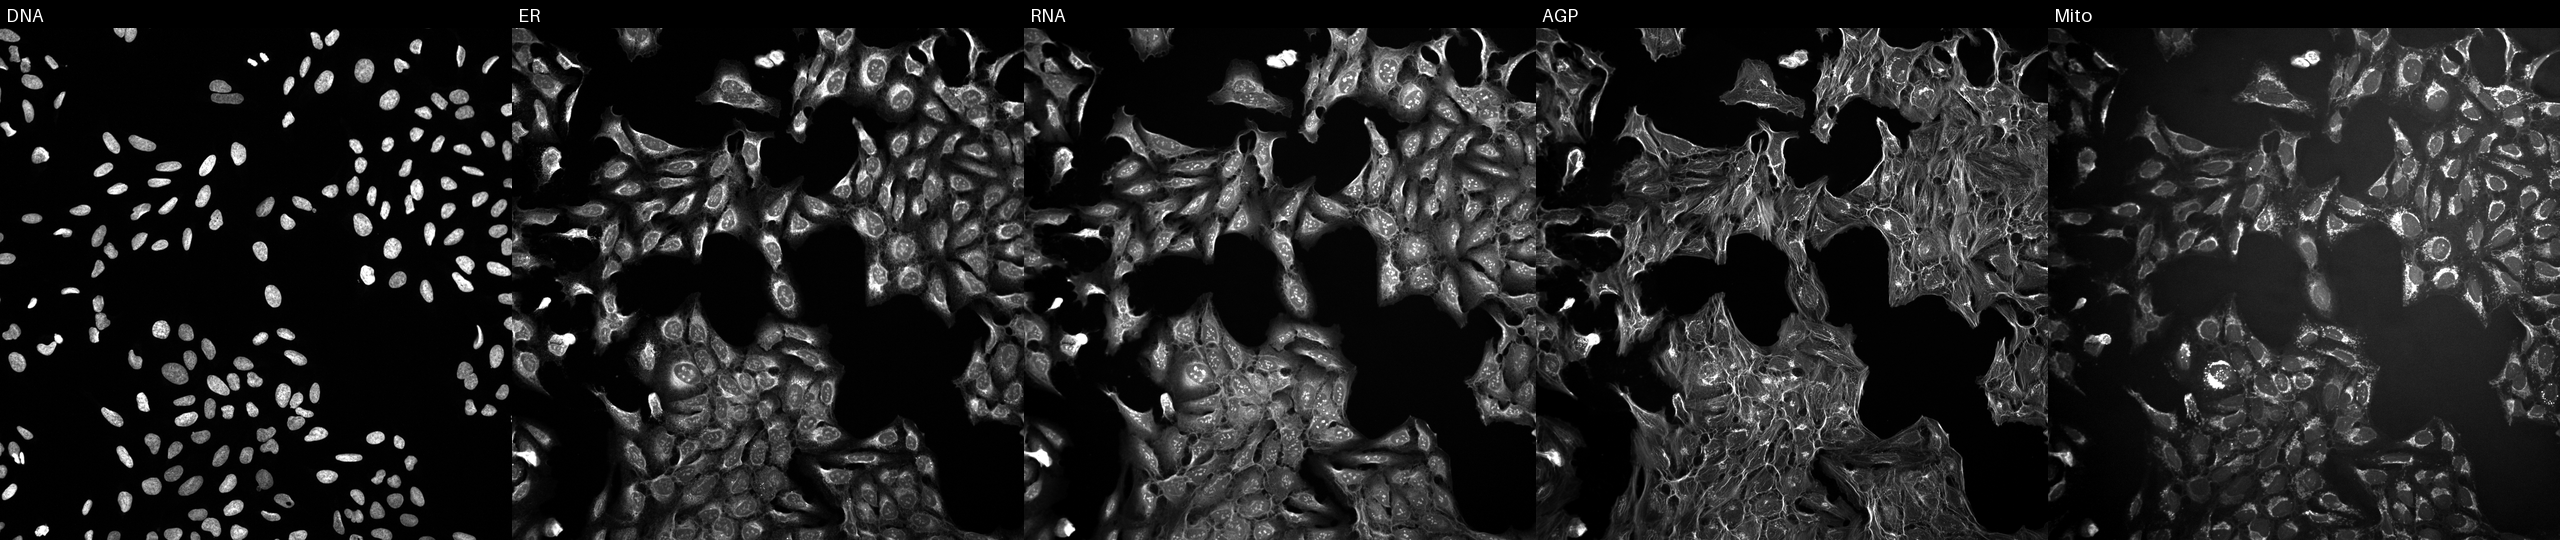
Channels (left→right): DNA (nuclei); ER (endoplasmic reticulum); RNA (nucleoli and cytoplasmic RNA); AGP (actin cytoskeleton, Golgi, and plasma membrane); Mito (mitochondria). U2OS osteosarcoma cells exposed to a small-molecule compound (InChIKey LYQAXLBRXXZUTJ-UHFFFAOYSA-N). Cell Painting assay, JUMP-CP dataset. Source 10, plate Dest210531-152324, well P17.